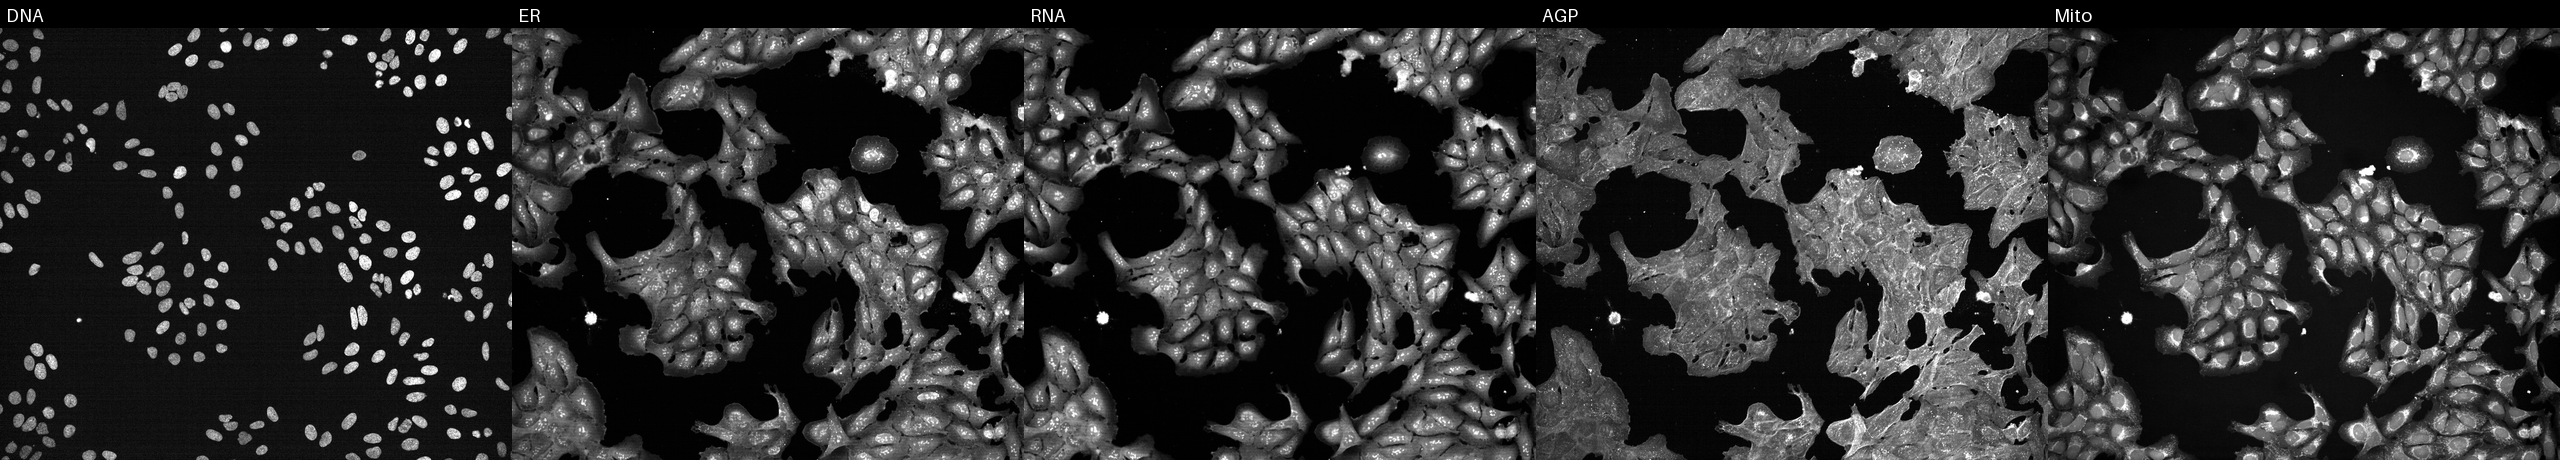
High-content fluorescence microscopy (Cell Painting). Cell line: U2OS. Perturbation: exposed to a small-molecule compound (InChIKey XSDQTOBWRPYKKA-UHFFFAOYSA-N) [SMILES: N=C(N)NC(=O)c1nc(Cl)c(=N)[nH]c1N]. Channels (left→right): DNA, ER, RNA, AGP, and Mito. Source 7, plate CP2-SC1-25, well K11.